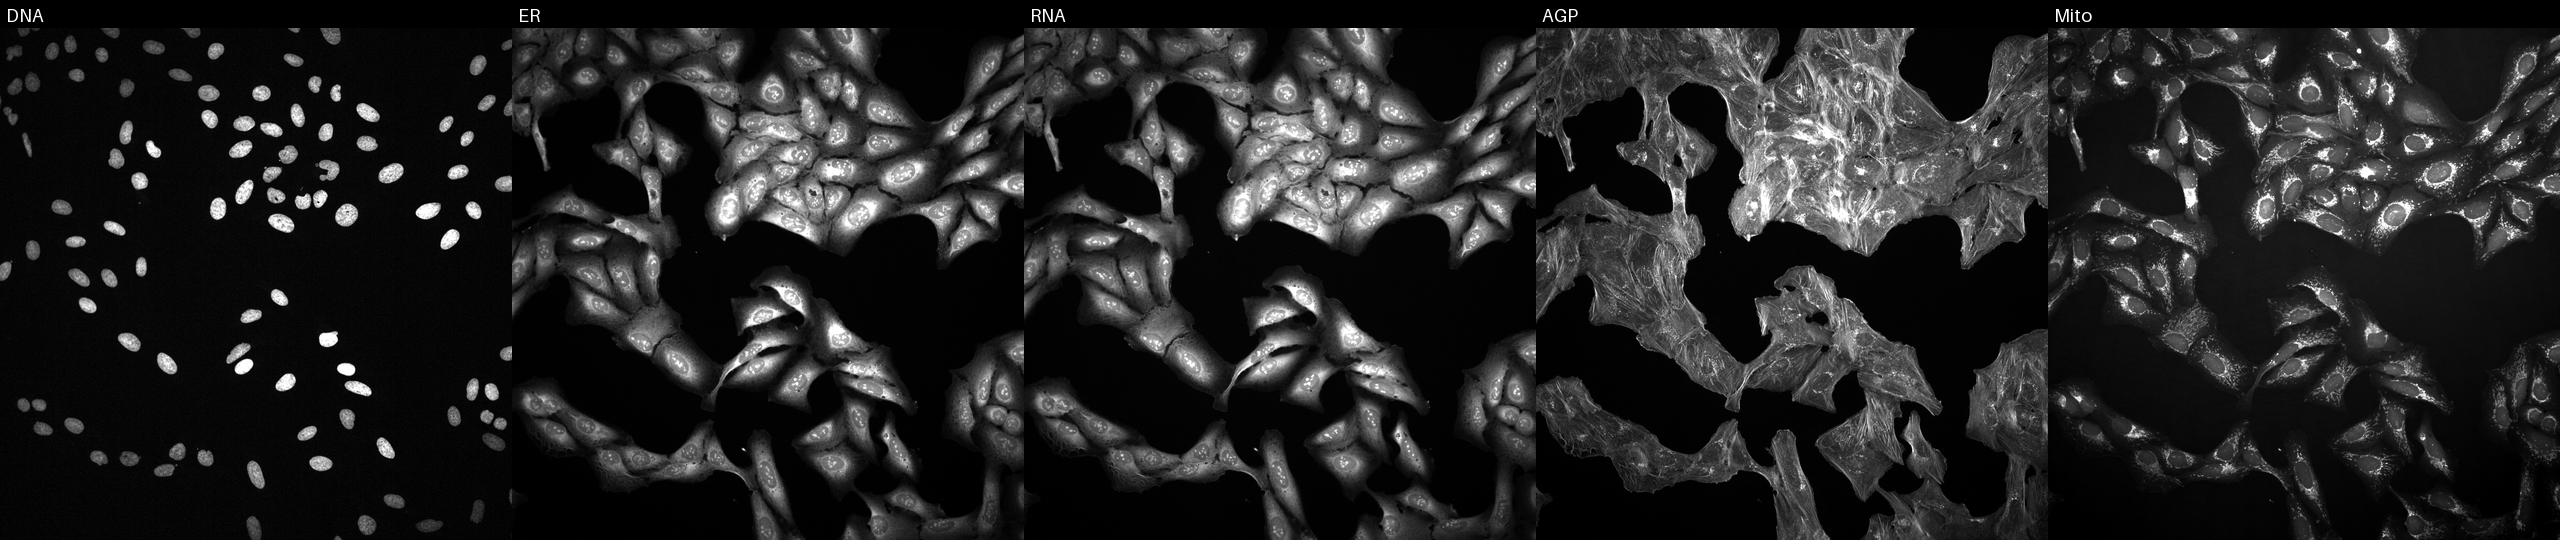
This image strip shows the five Cell Painting channels for a single field of U2OS cells exposed to a small-molecule compound (InChIKey BOFQWVMAQOTZIW-UHFFFAOYSA-N). Channels (left→right): Hoechst 33342, concanavalin A, SYTO 14, phalloidin and WGA, MitoTracker. Source 2, plate 1053597936, well D04.